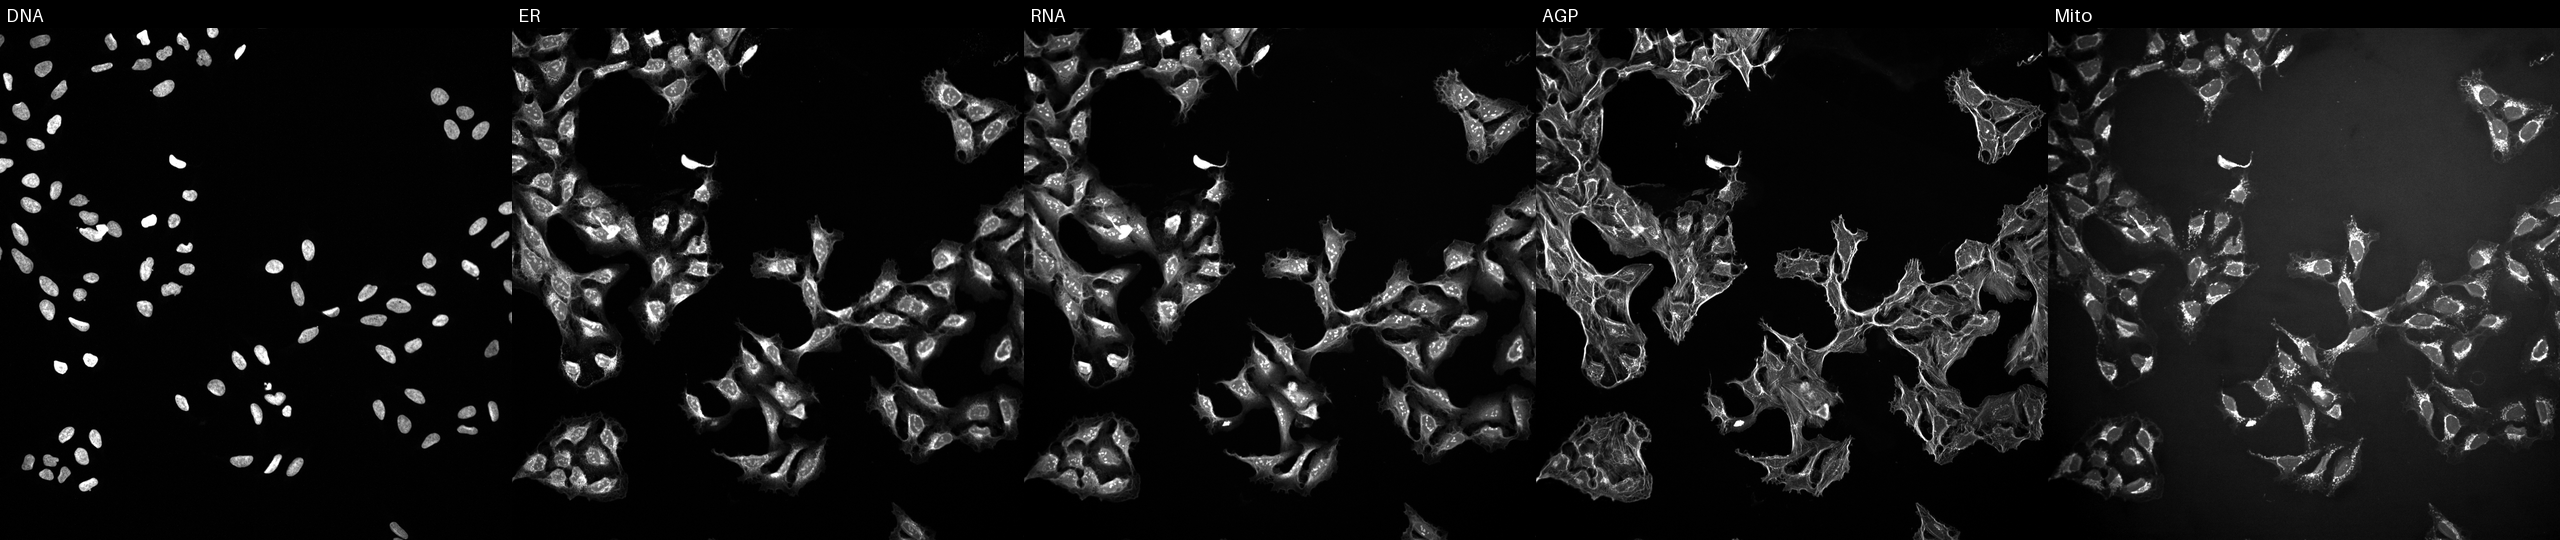
High-content fluorescence microscopy (Cell Painting). Cell line: U2OS. Perturbation: treated with TC-S-7004 (positive-control compound). The five panels, left to right, show Hoechst 33342, concanavalin A, SYTO 14, phalloidin and WGA, MitoTracker.